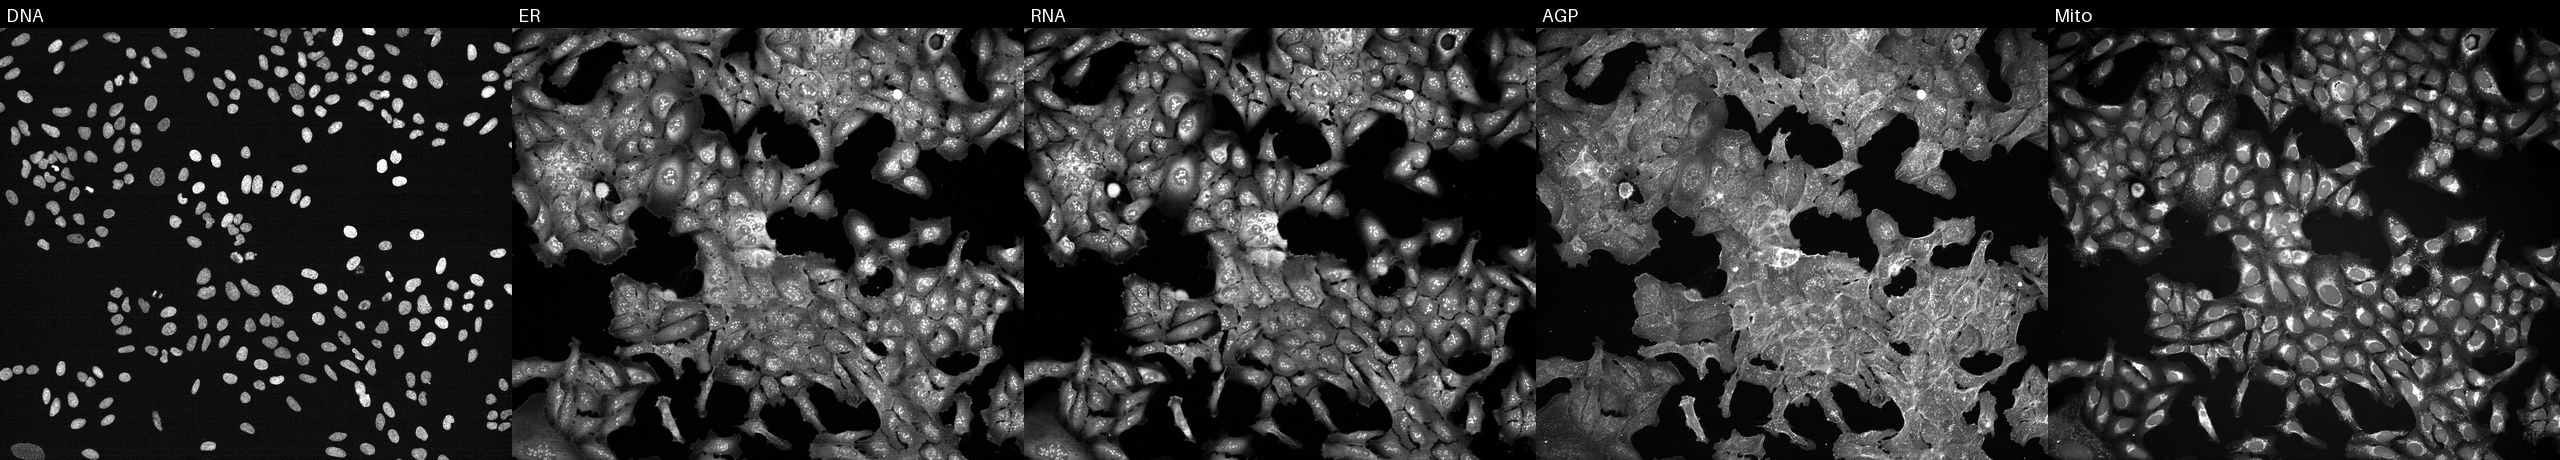
JUMP Cell Painting — TARGET2 plate. U2OS cells exposed to a small-molecule compound (JUMP id JCP2022_083099). From left to right: DNA (nuclei); ER (endoplasmic reticulum); RNA (nucleoli and cytoplasmic RNA); AGP (actin cytoskeleton, Golgi, and plasma membrane); Mito (mitochondria).